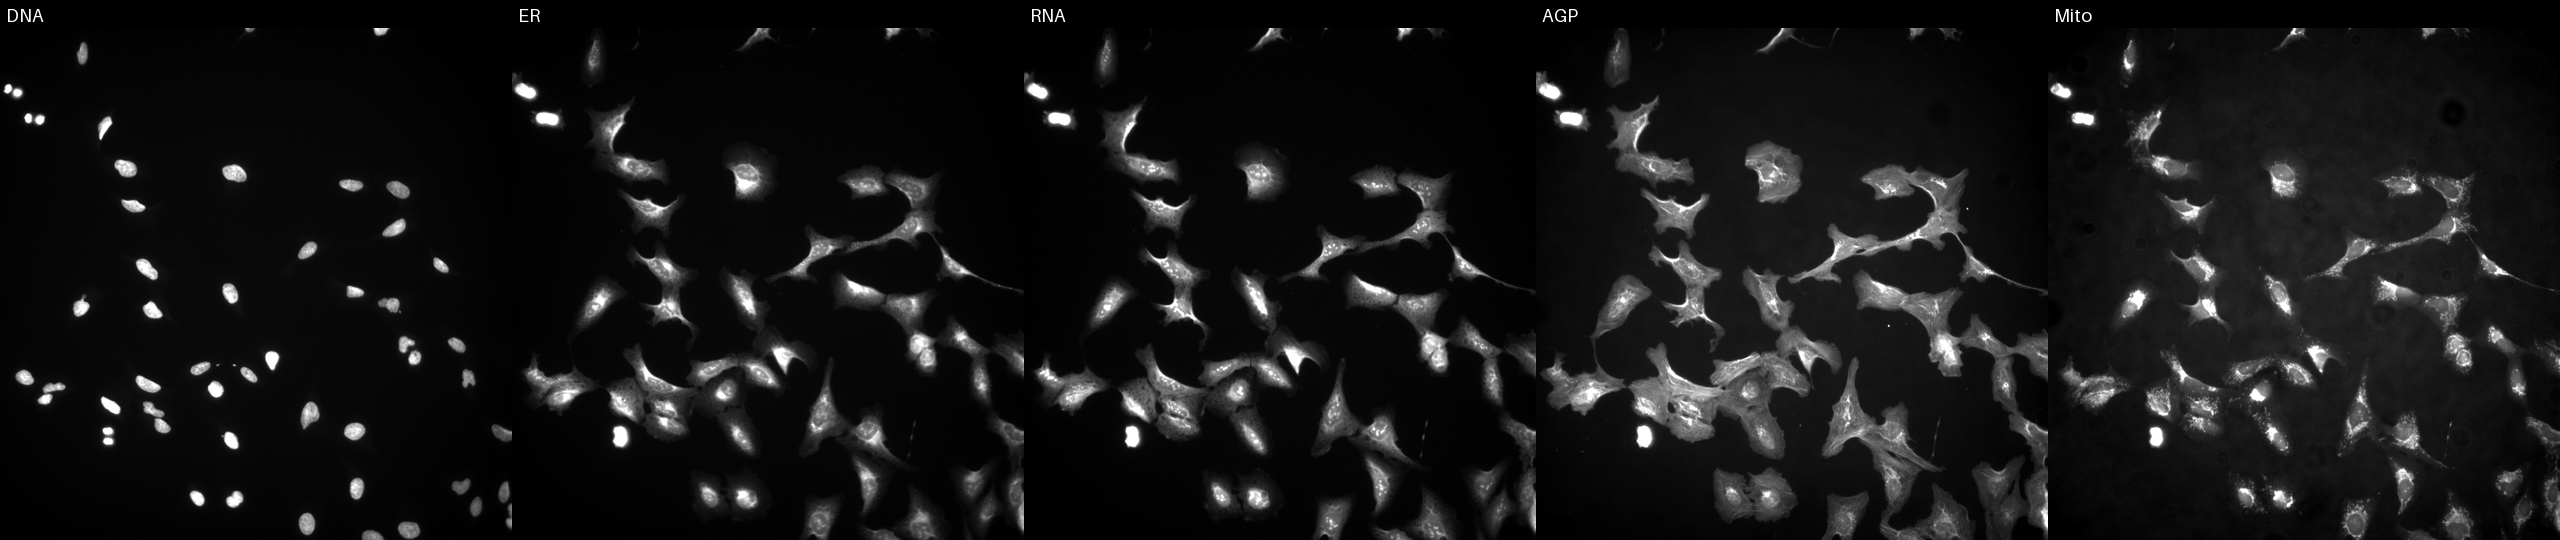
The five panels, left to right, show Hoechst 33342, concanavalin A, SYTO 14, phalloidin and WGA, MitoTracker. U2OS osteosarcoma cells expressing eGFP (ORF positive control) (JUMP id JCP2022_915132). Cell Painting assay, JUMP-CP dataset. Source 4, plate BR00123509, well O20.